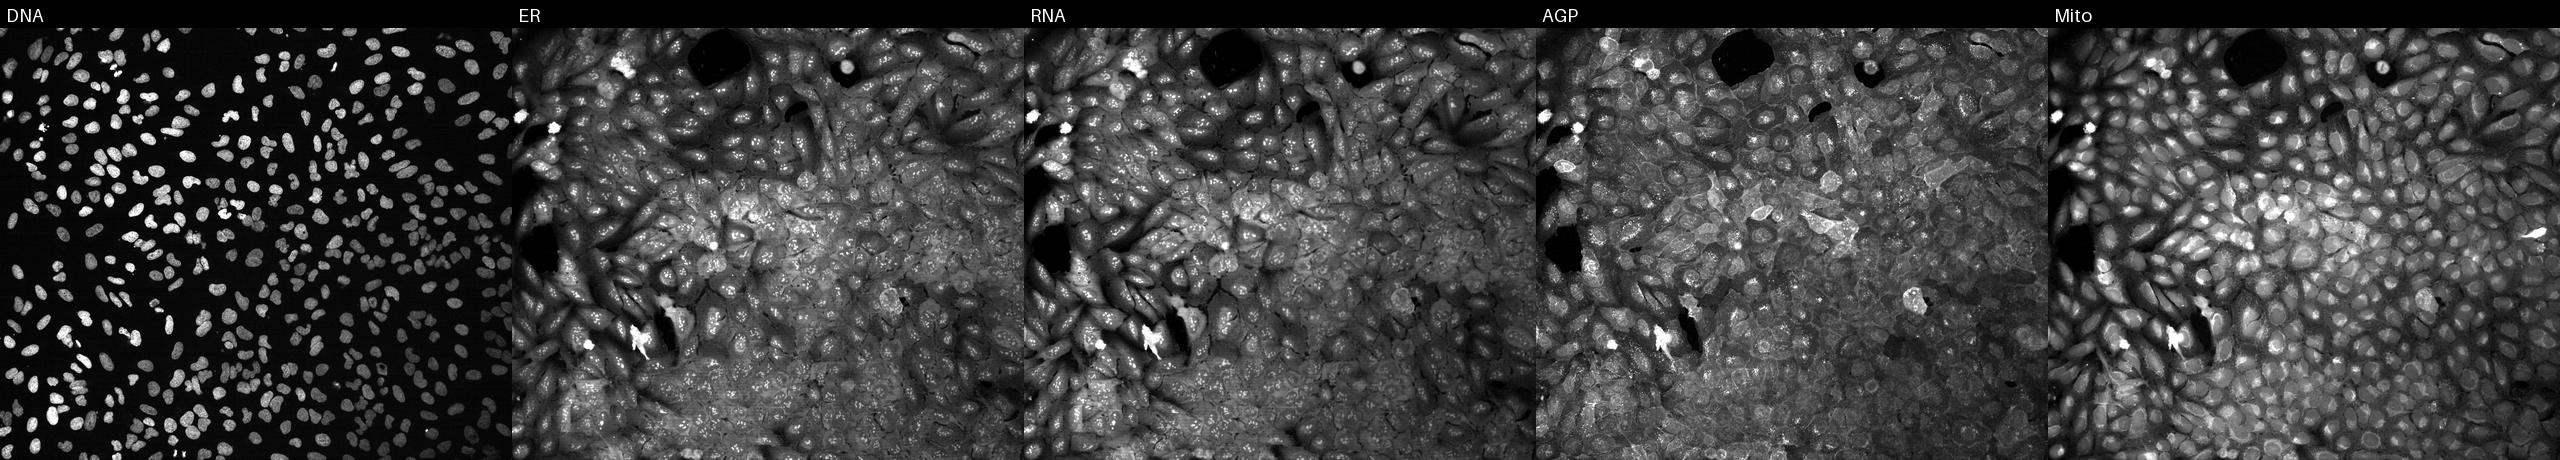
This image strip shows the five Cell Painting channels for a single field of U2OS cells following CRISPR knockout of SLC22A4. The five panels, left to right, show Hoechst 33342, concanavalin A, SYTO 14, phalloidin and WGA, MitoTracker.